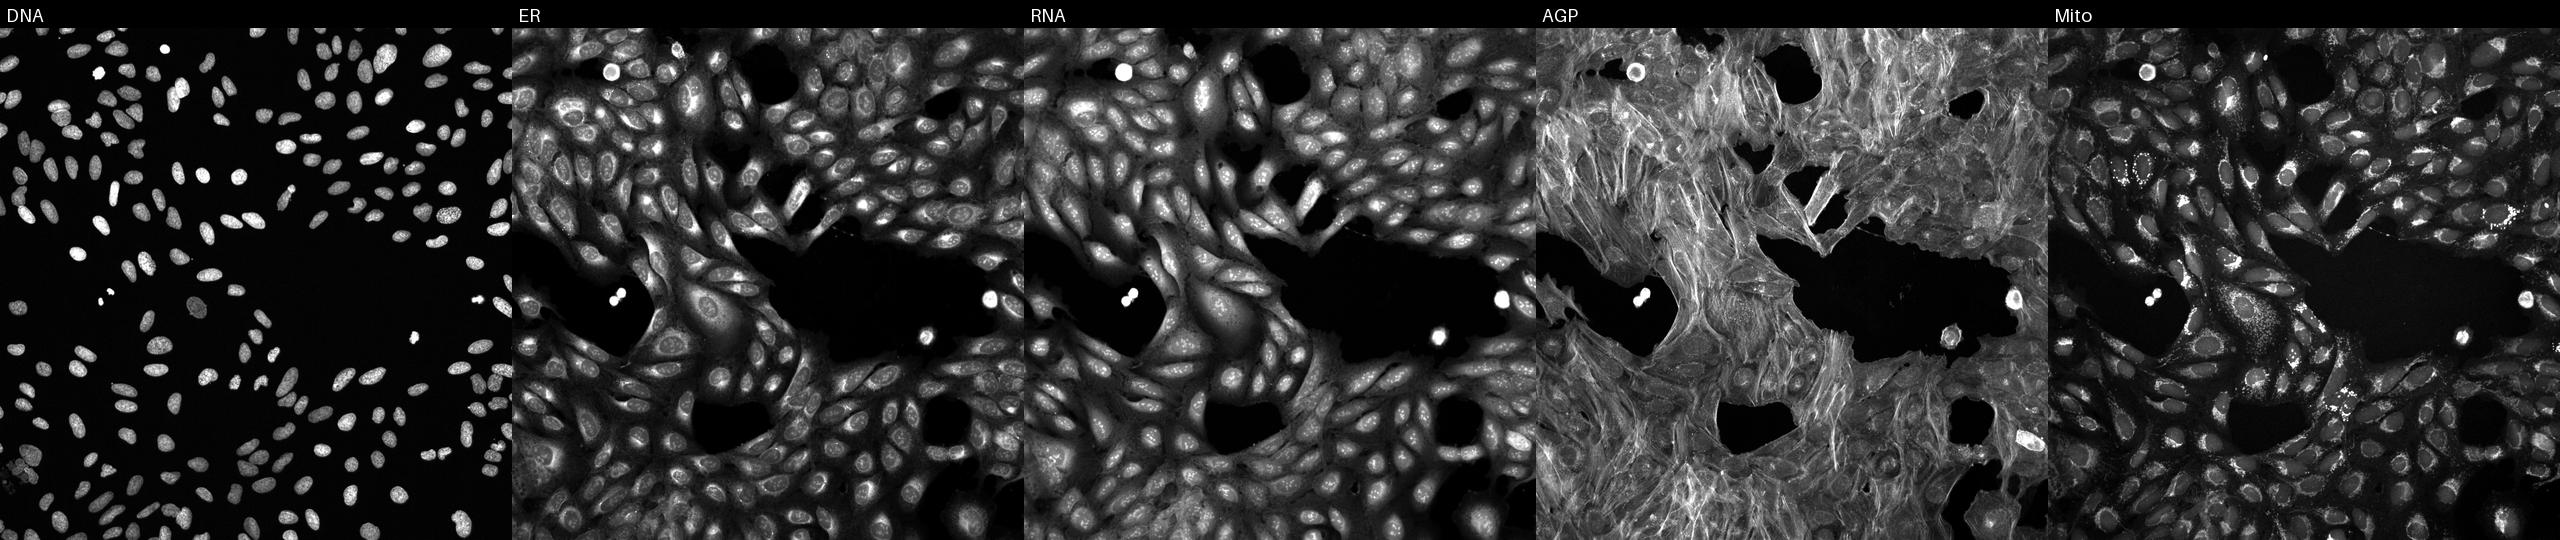
High-content fluorescence microscopy (Cell Painting). Cell line: U2OS. Perturbation: exposed to a small-molecule compound (InChIKey HBUBKKRHXORPQB-UHFFFAOYSA-N) [SMILES: N=c1[nH]c(F)nc2c1ncn2C1OC(CO)C(O)C1O] (JUMP id JCP2022_029186). Panels show, left to right, DNA (nuclei); ER (endoplasmic reticulum); RNA (nucleoli and cytoplasmic RNA); AGP (actin cytoskeleton, Golgi, and plasma membrane); Mito (mitochondria). Source 6, plate 110000293081, well I23.